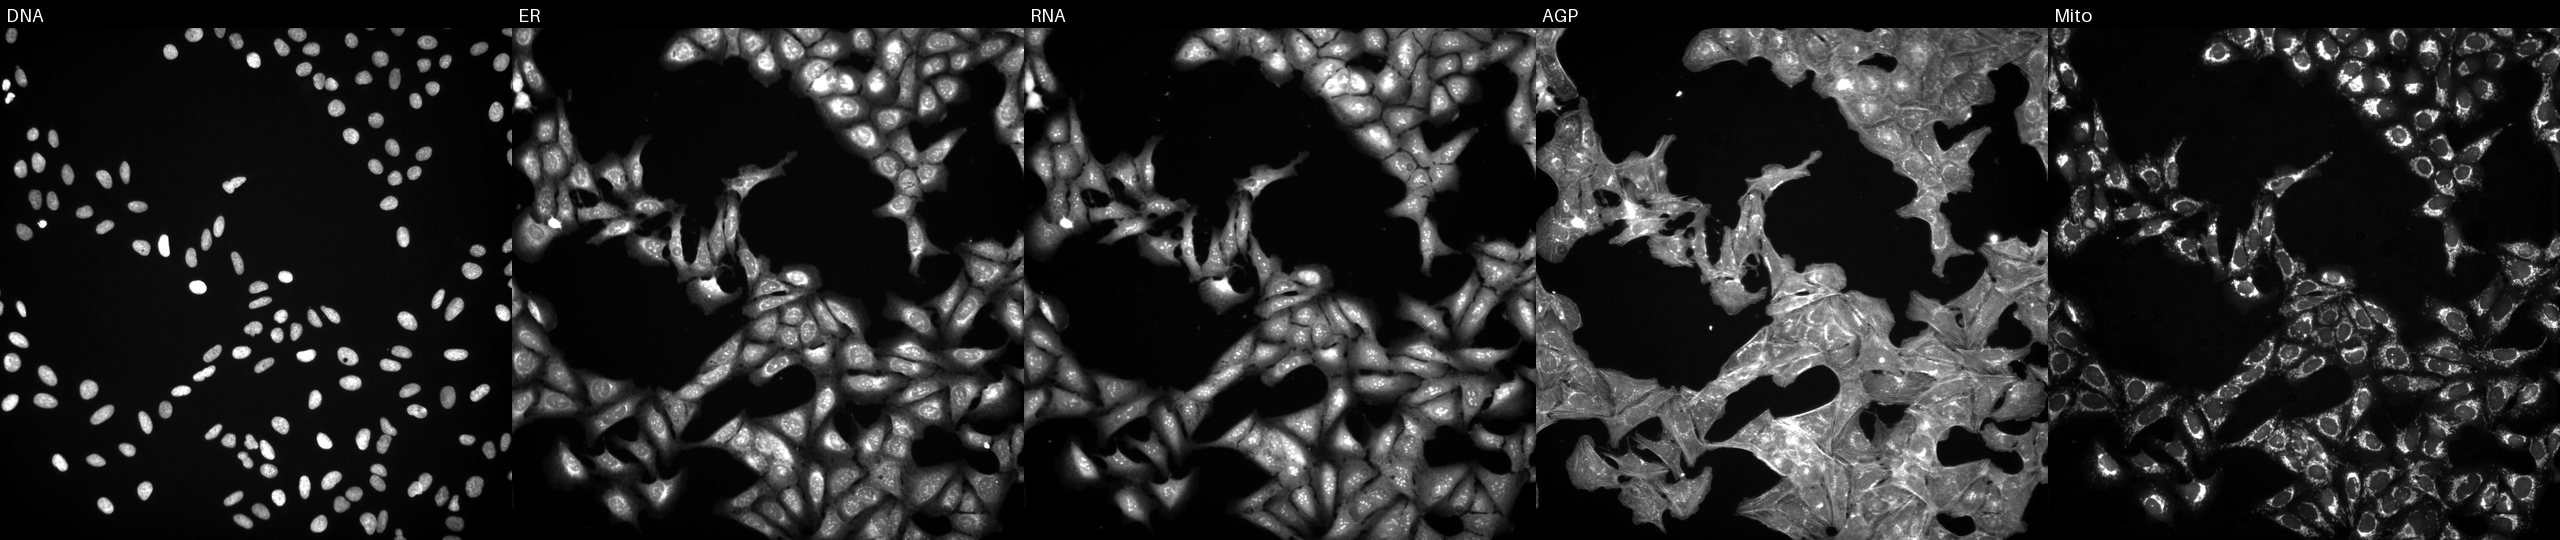
High-content fluorescence microscopy (Cell Painting). Cell line: U2OS. Perturbation: exposed to a small-molecule compound (InChIKey AFJRDFWMXUECEW-UHFFFAOYSA-N). Panels show, left to right, Hoechst 33342, concanavalin A, SYTO 14, phalloidin and WGA, MitoTracker.